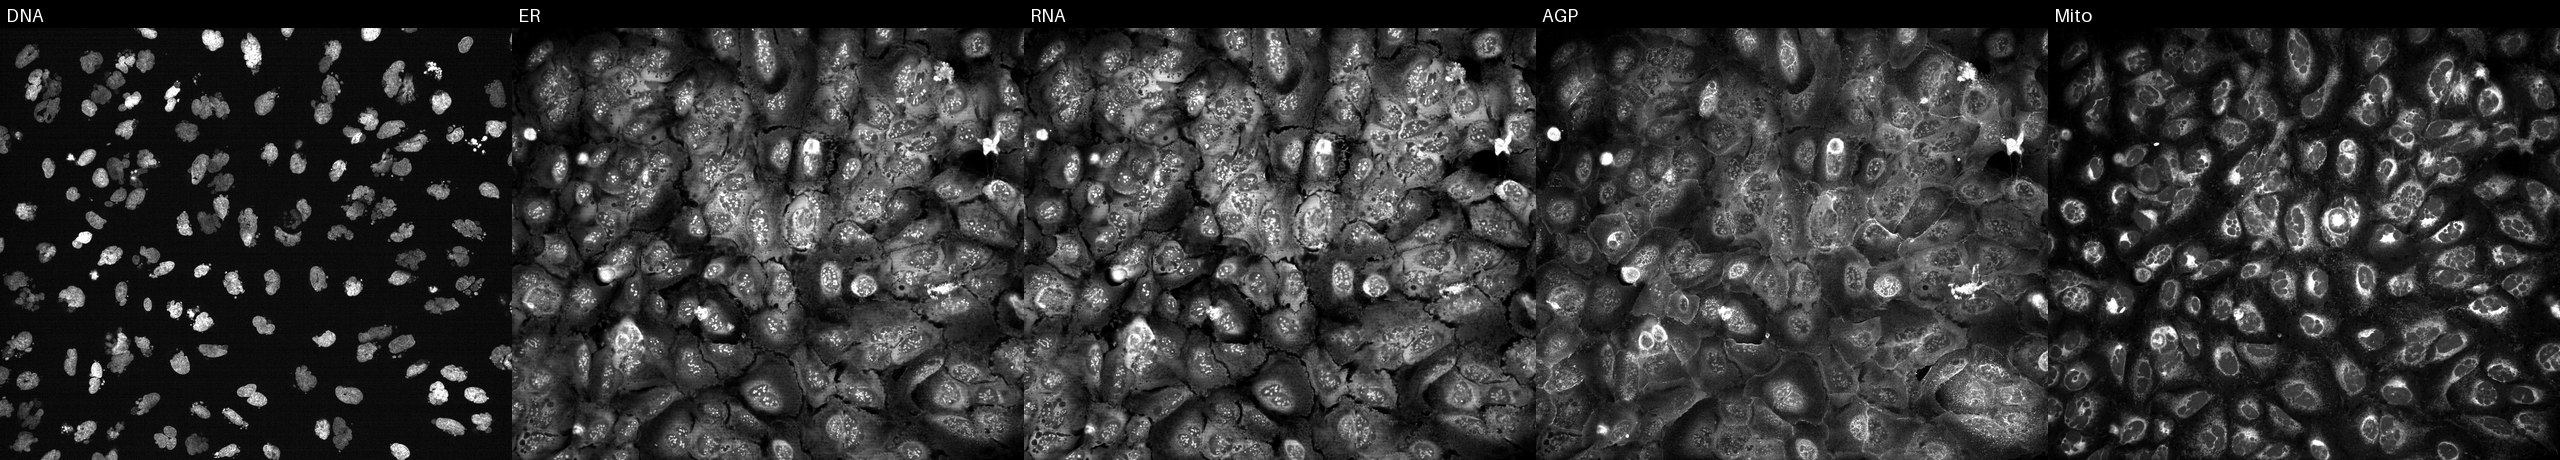
U2OS cells, Cell Painting assay, treated with AMG900 (positive-control compound) (JUMP id JCP2022_037716). From left to right: DNA (nuclei); ER (endoplasmic reticulum); RNA (nucleoli and cytoplasmic RNA); AGP (actin cytoskeleton, Golgi, and plasma membrane); Mito (mitochondria). Each panel is percentile-stretched 16-bit fluorescence.